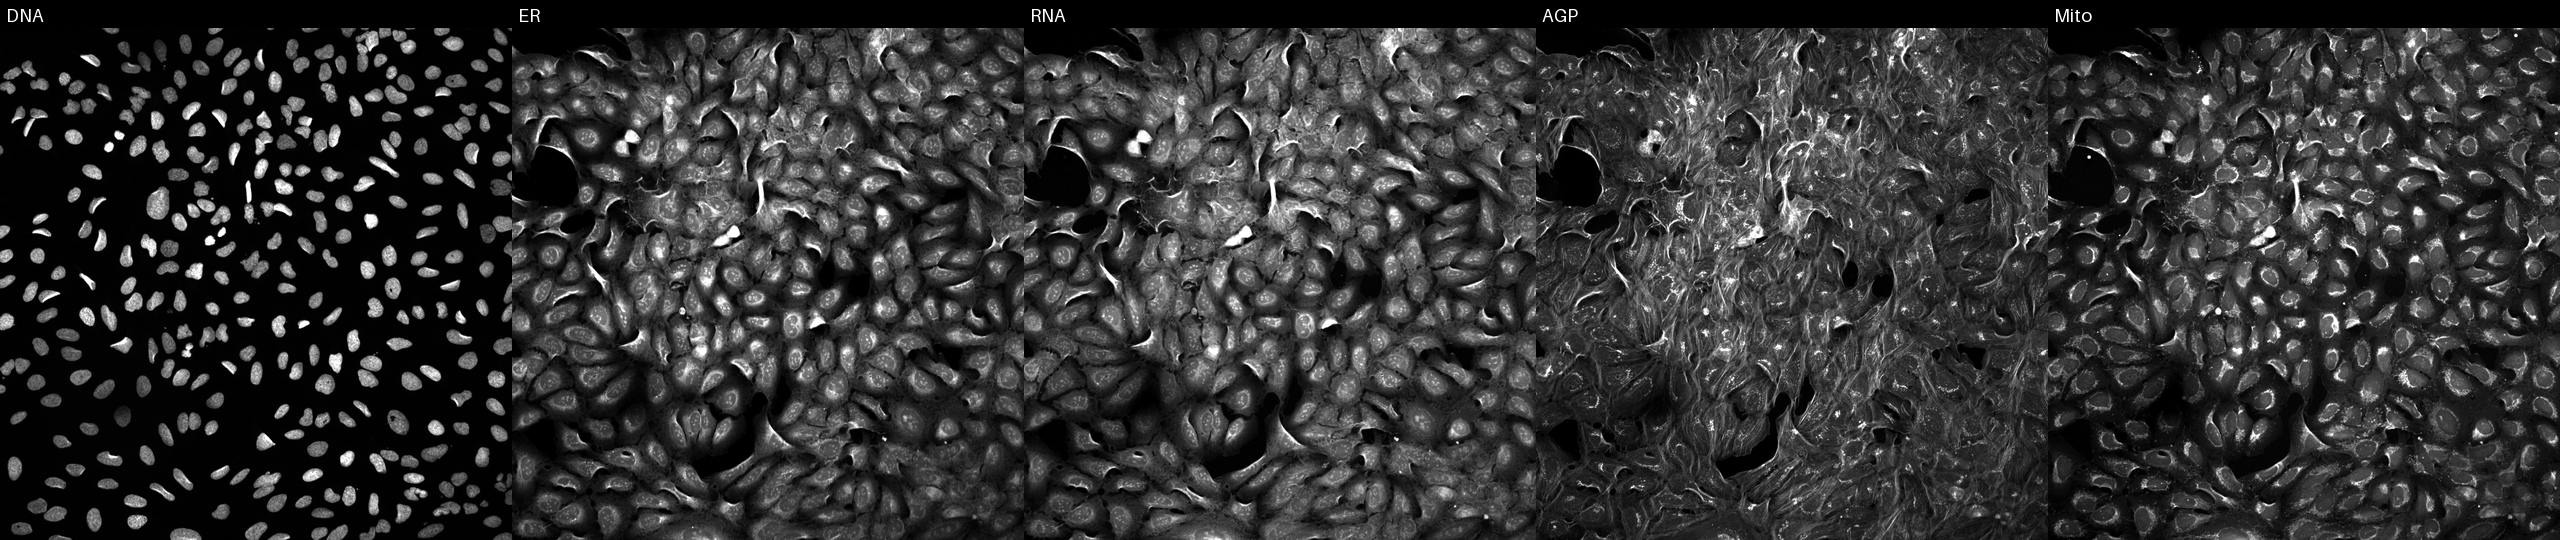
High-content fluorescence microscopy (Cell Painting). Cell line: U2OS. Perturbation: perturbed with a small-molecule compound (InChIKey IIXWYSCJSQVBQM-UHFFFAOYSA-N) (JUMP id JCP2022_035351). Channels (left→right): Hoechst 33342, concanavalin A, SYTO 14, phalloidin and WGA, MitoTracker.